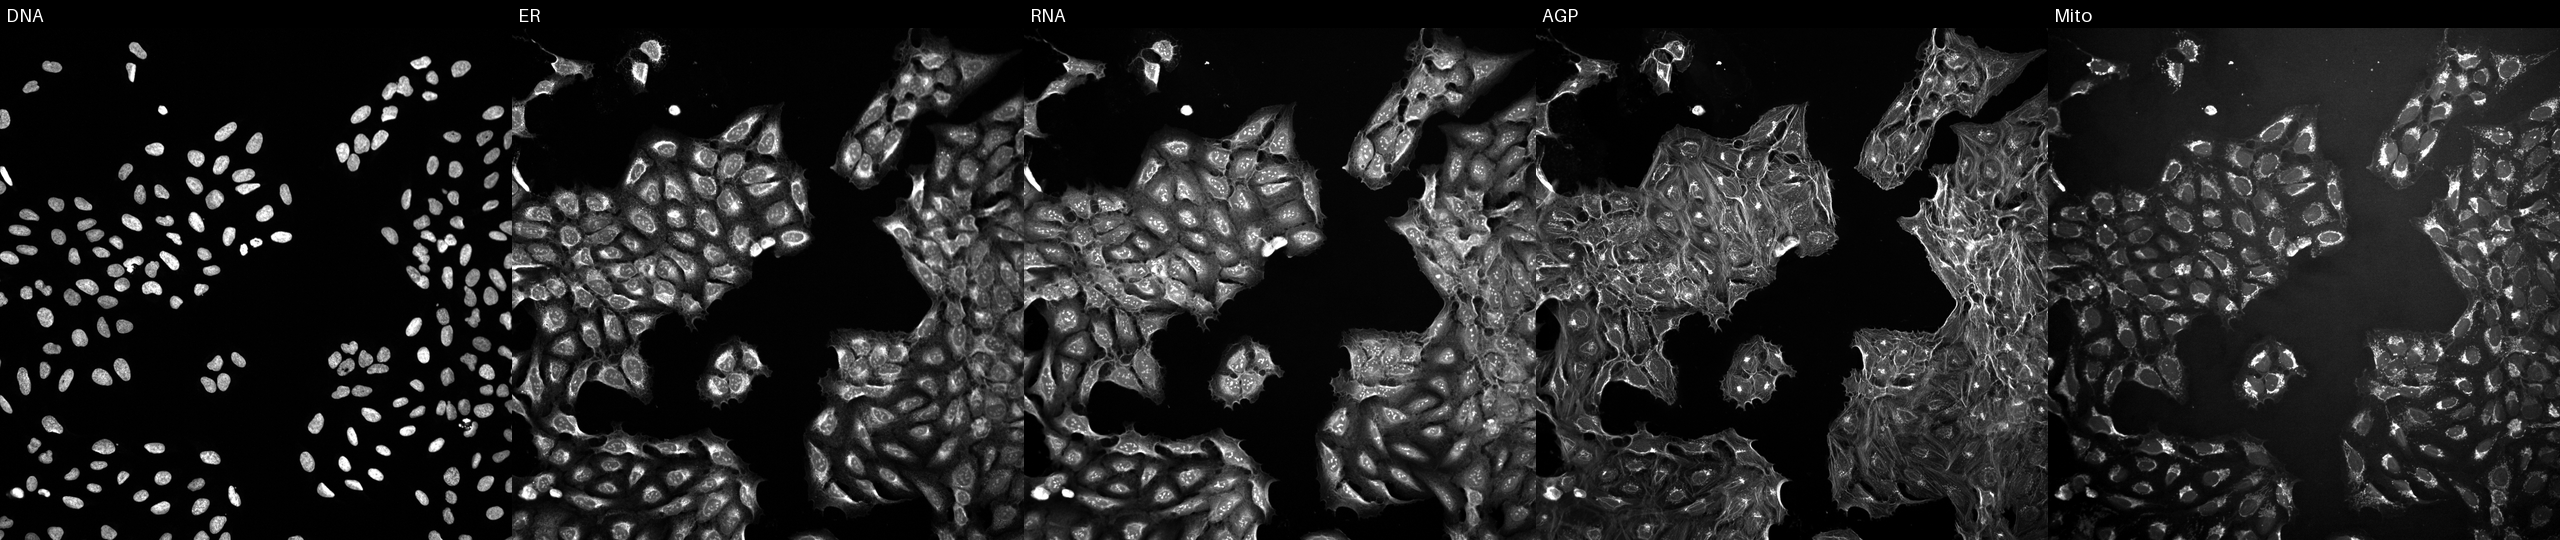
U2OS cells, Cell Painting assay, perturbed with a small-molecule compound (JUMP id JCP2022_106192). Channels (left→right): DNA (nuclei); ER (endoplasmic reticulum); RNA (nucleoli and cytoplasmic RNA); AGP (actin cytoskeleton, Golgi, and plasma membrane); Mito (mitochondria). Each panel is percentile-stretched 16-bit fluorescence. Source 10, plate Dest210531-152324, well K12.